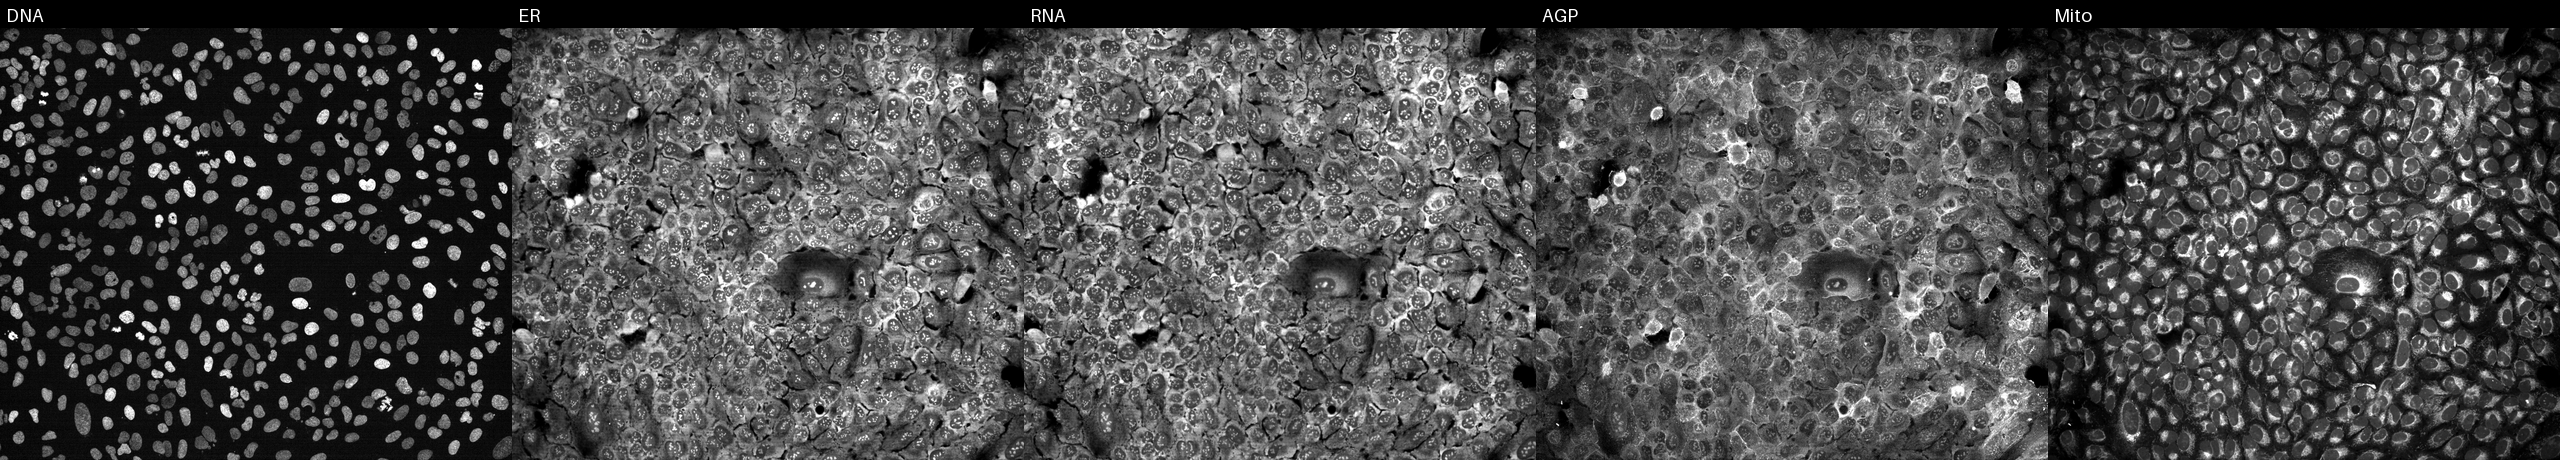
U2OS cells, Cell Painting assay, following CRISPR knockout of NAMPT. The five panels, left to right, show DNA (nuclei); ER (endoplasmic reticulum); RNA (nucleoli and cytoplasmic RNA); AGP (actin cytoskeleton, Golgi, and plasma membrane); Mito (mitochondria). Each panel is percentile-stretched 16-bit fluorescence.